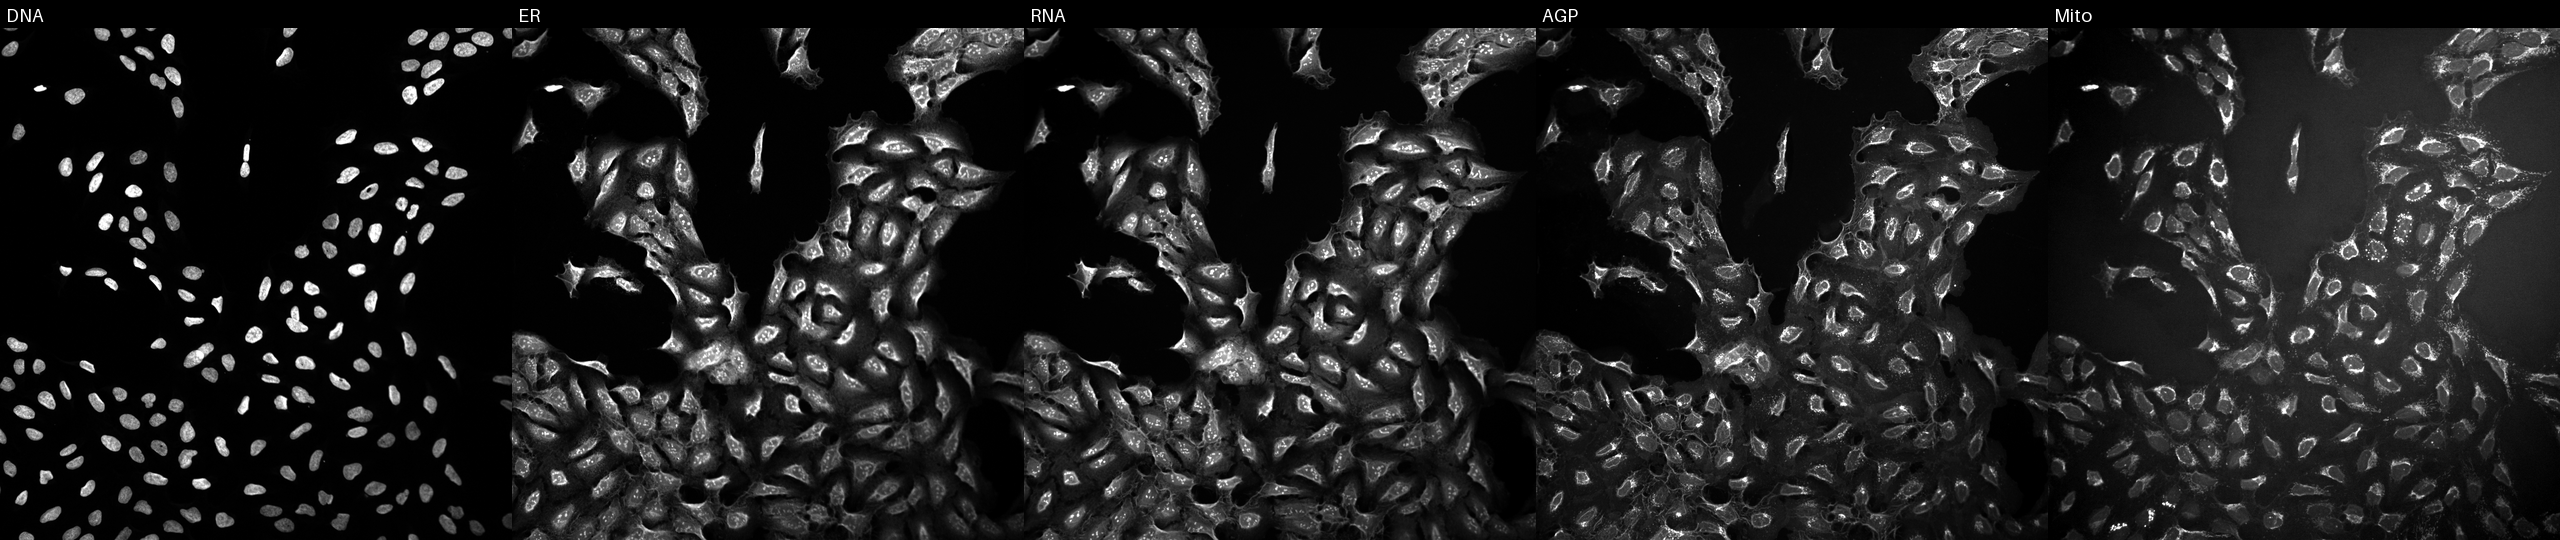
Five-channel Cell Painting image of U2OS cells exposed to a small-molecule compound. From left to right: Hoechst 33342, concanavalin A, SYTO 14, phalloidin and WGA, MitoTracker.